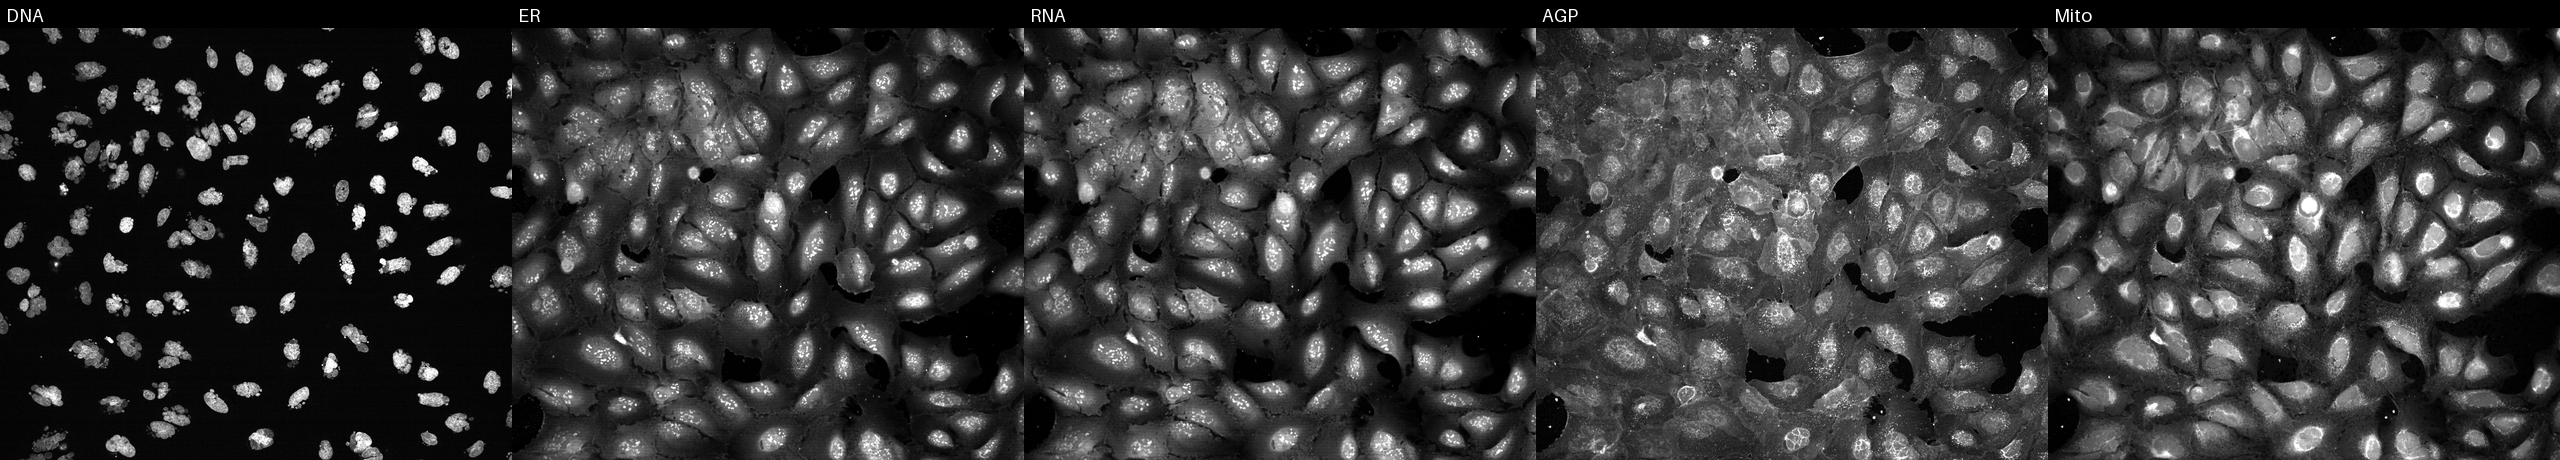
This image strip shows the five Cell Painting channels for a single field of U2OS cells treated with AMG900 (positive-control compound). Panels show, left to right, Hoechst 33342, concanavalin A, SYTO 14, phalloidin and WGA, MitoTracker.